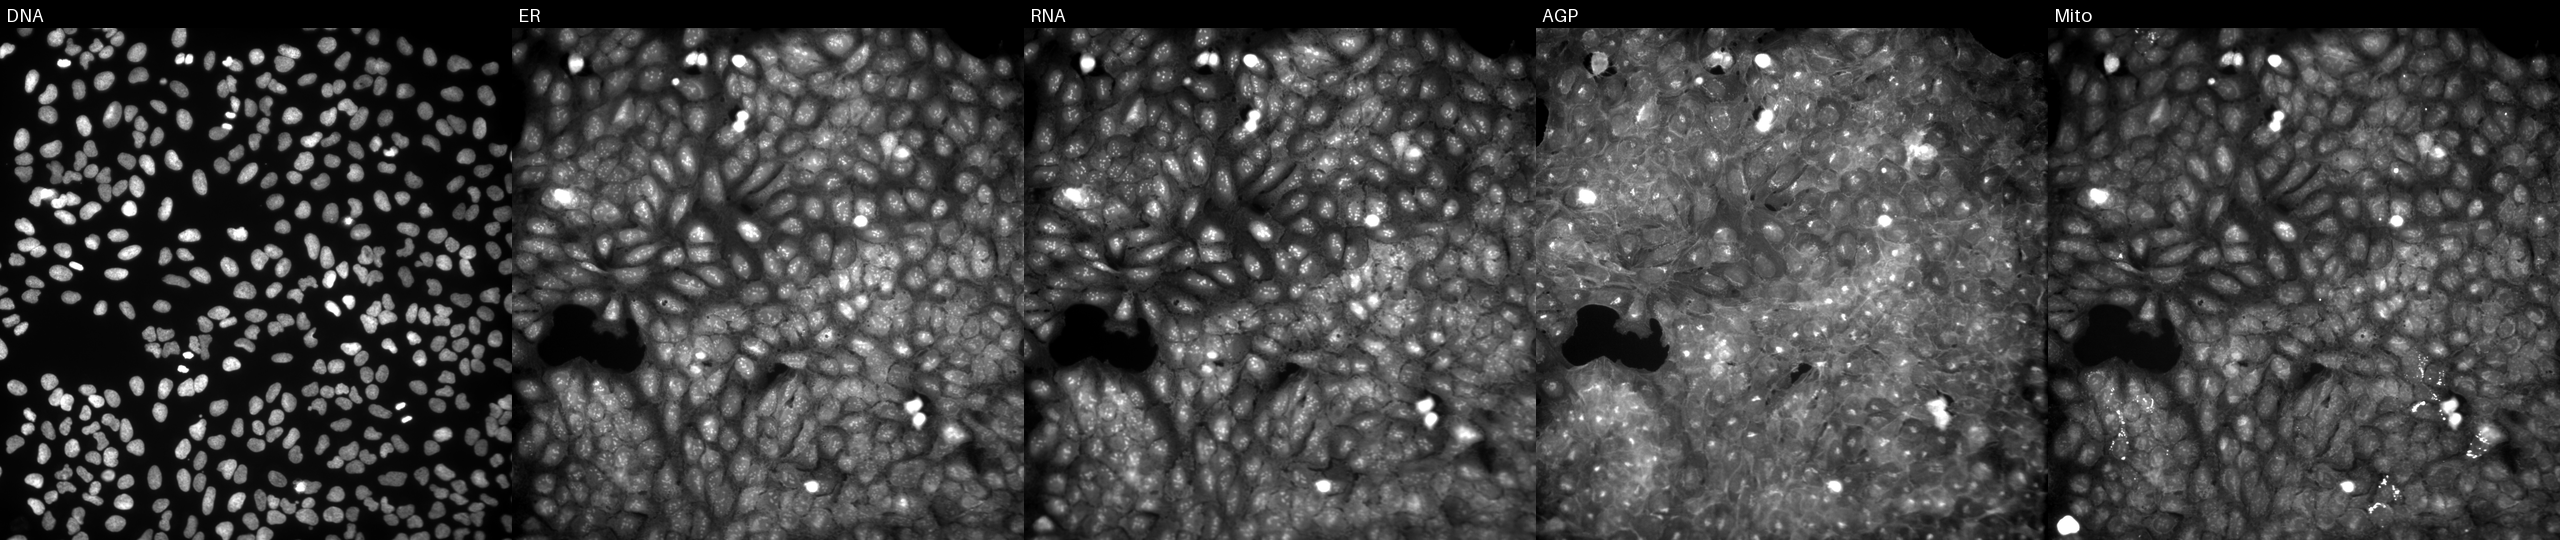
Panels show, left to right, DNA, ER, RNA, AGP, and Mito. U2OS osteosarcoma cells treated with quinidine (positive-control compound) (JUMP id JCP2022_050797). Cell Painting assay, JUMP-CP dataset. Source 9, plate GR00003381, well AE25.